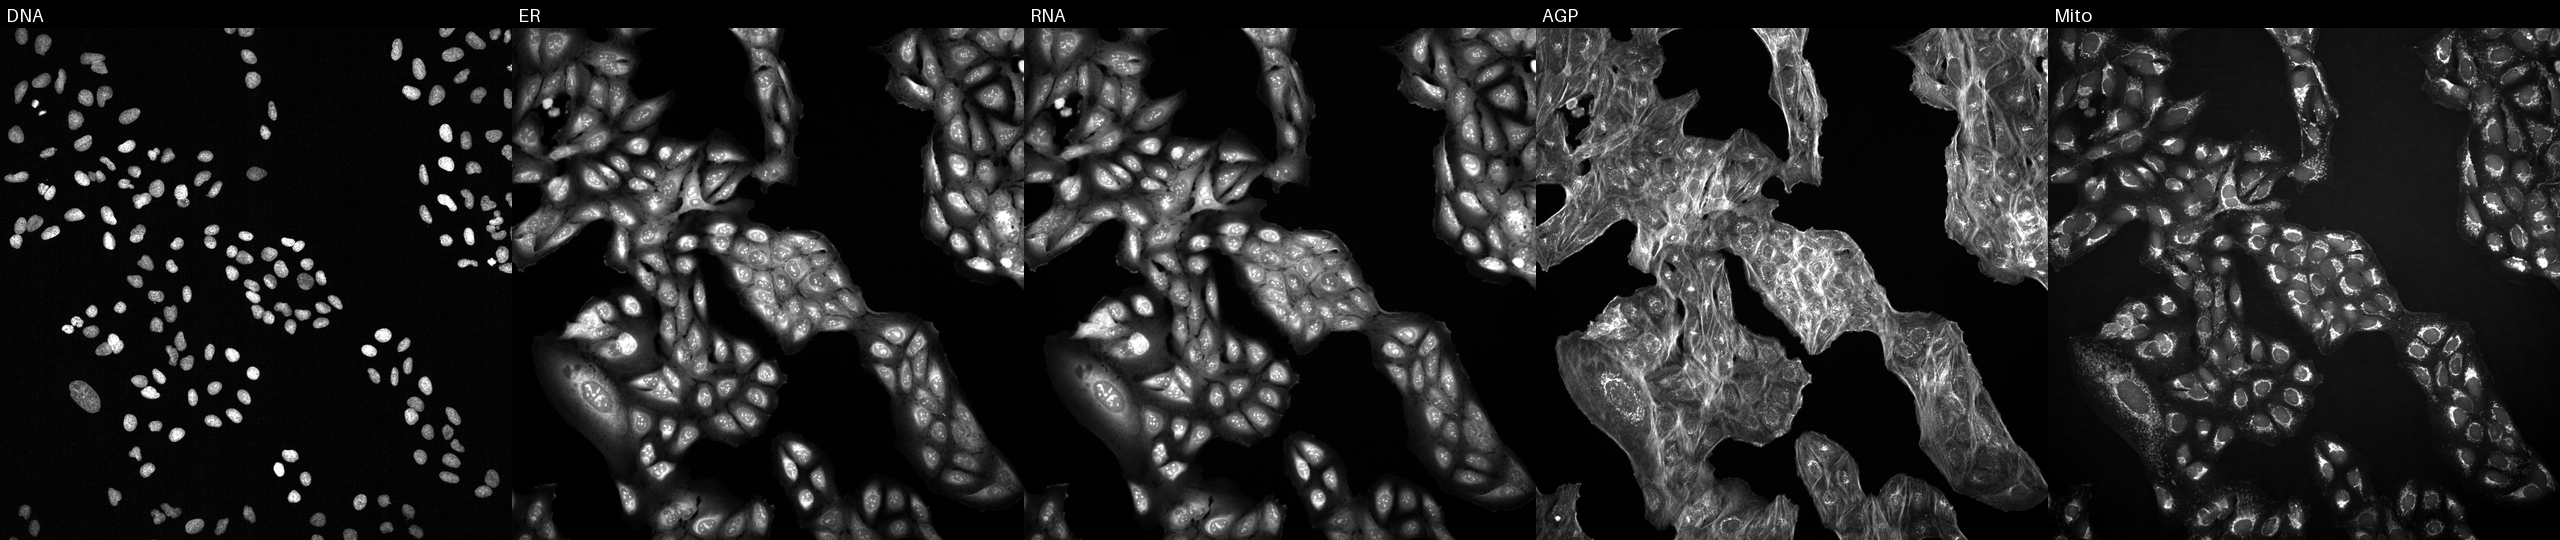
JUMP Cell Painting — COMPOUND plate. U2OS cells with an unidentified perturbation (not annotated in JUMP metadata). Channels (left→right): DNA, ER, RNA, AGP, and Mito. Source 2, plate 1053601756, well D14.